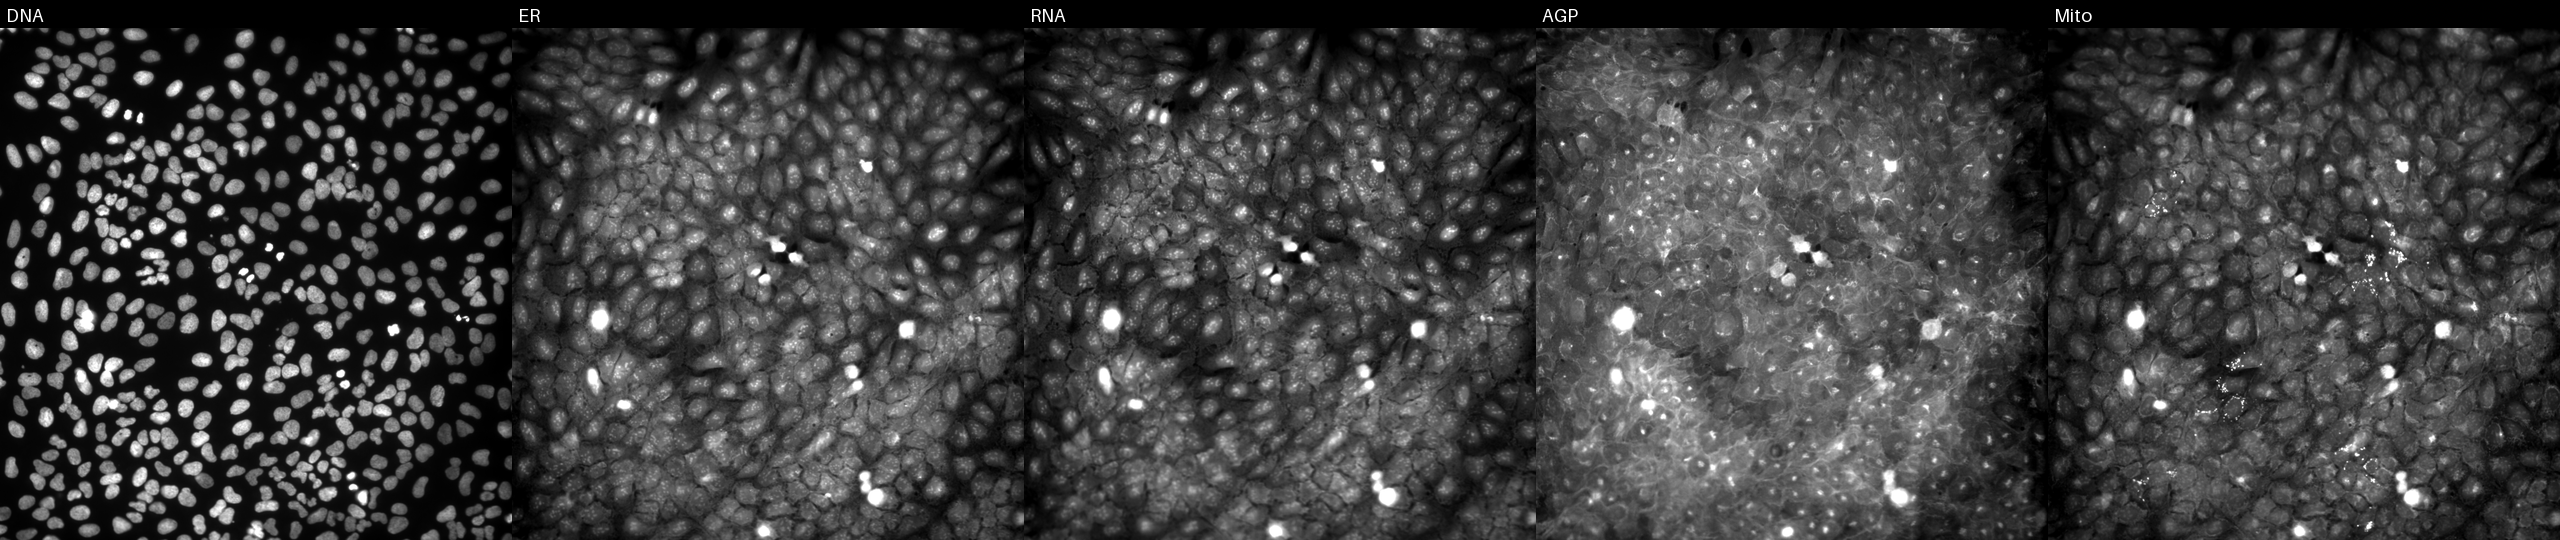
This image strip shows the five Cell Painting channels for a single field of U2OS cells exposed to a small-molecule compound (JUMP id JCP2022_088474). From left to right: DNA (nuclei); ER (endoplasmic reticulum); RNA (nucleoli and cytoplasmic RNA); AGP (actin cytoskeleton, Golgi, and plasma membrane); Mito (mitochondria).